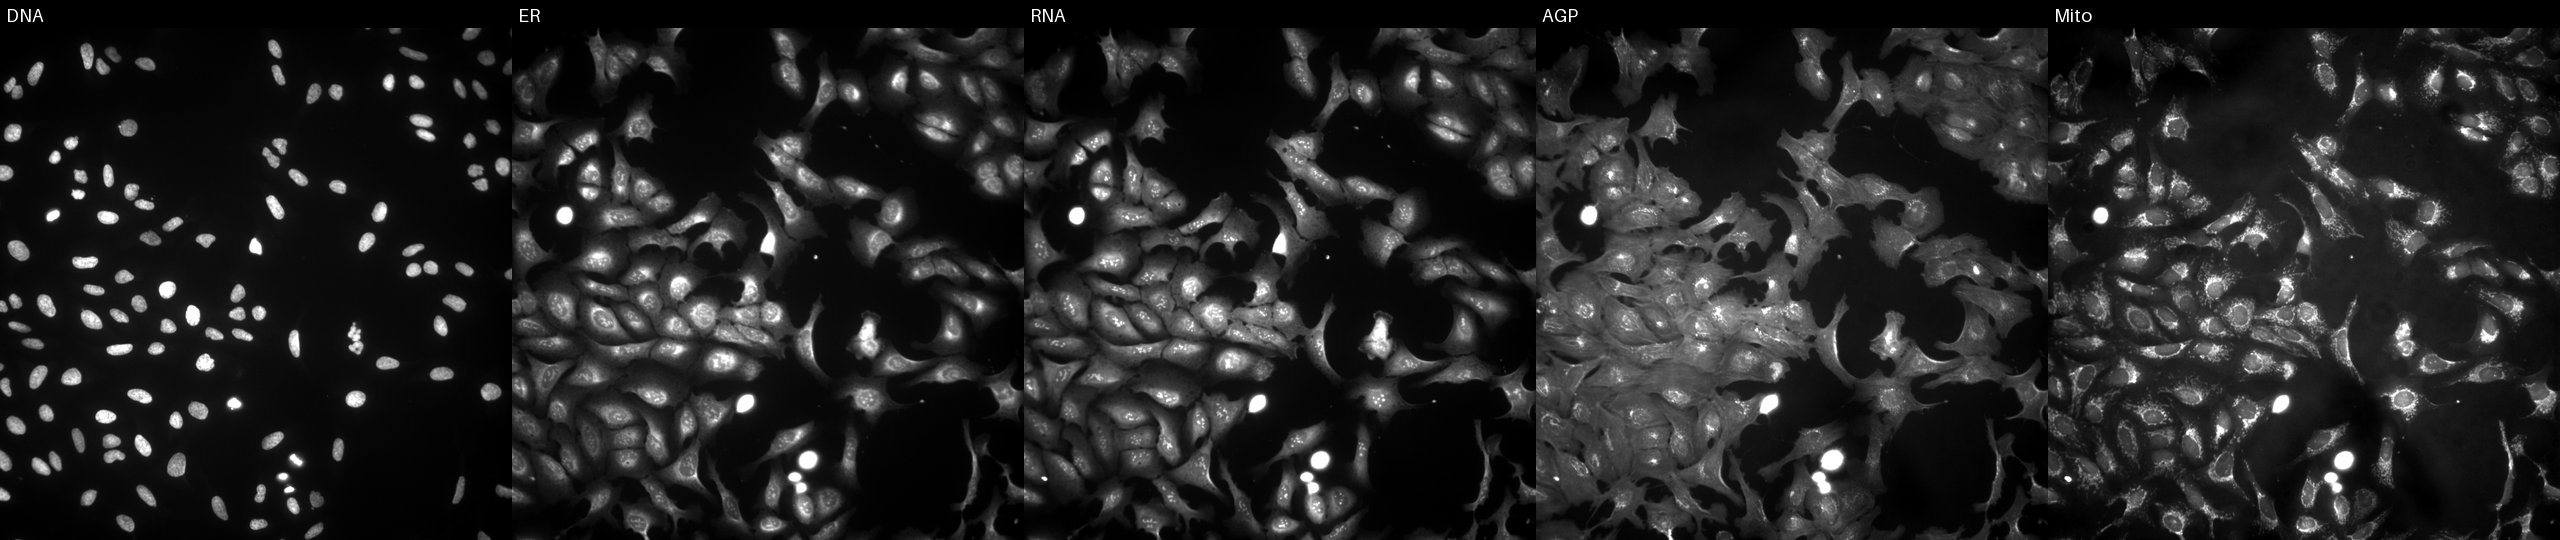
Five-channel Cell Painting image of U2OS cells transduced with an ORF construct for PGM2L1. Channels (left→right): DNA (nuclei); ER (endoplasmic reticulum); RNA (nucleoli and cytoplasmic RNA); AGP (actin cytoskeleton, Golgi, and plasma membrane); Mito (mitochondria). Source 4, plate BR00123506, well E22.